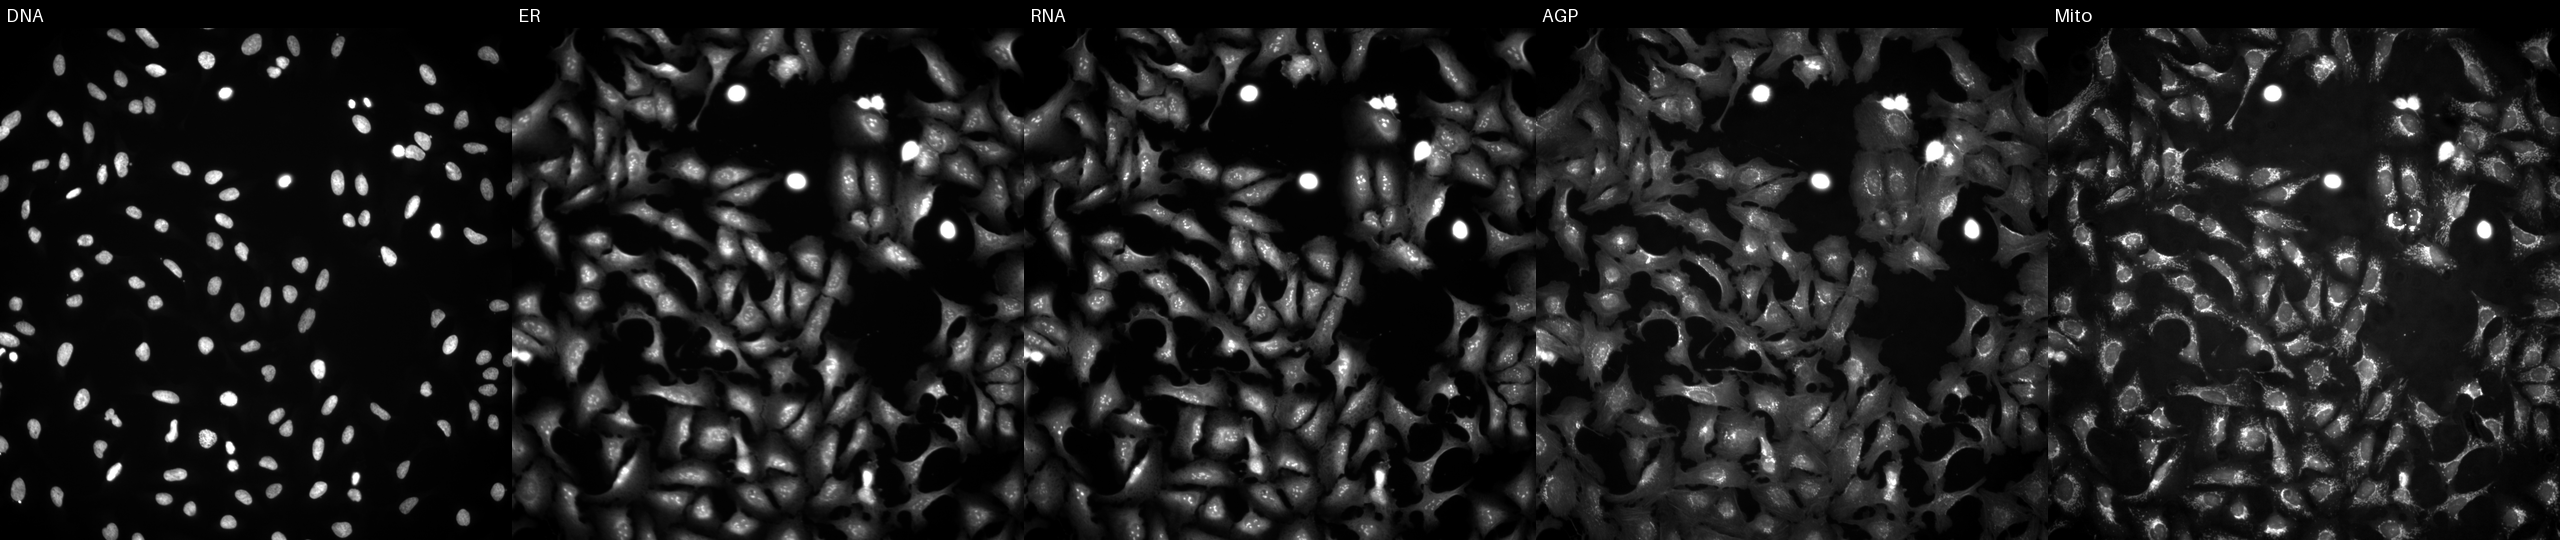
This image strip shows the five Cell Painting channels for a single field of U2OS cells with NPY overexpressed (ORF) (JUMP id JCP2022_906224). The five panels, left to right, show DNA, ER, RNA, AGP, and Mito.